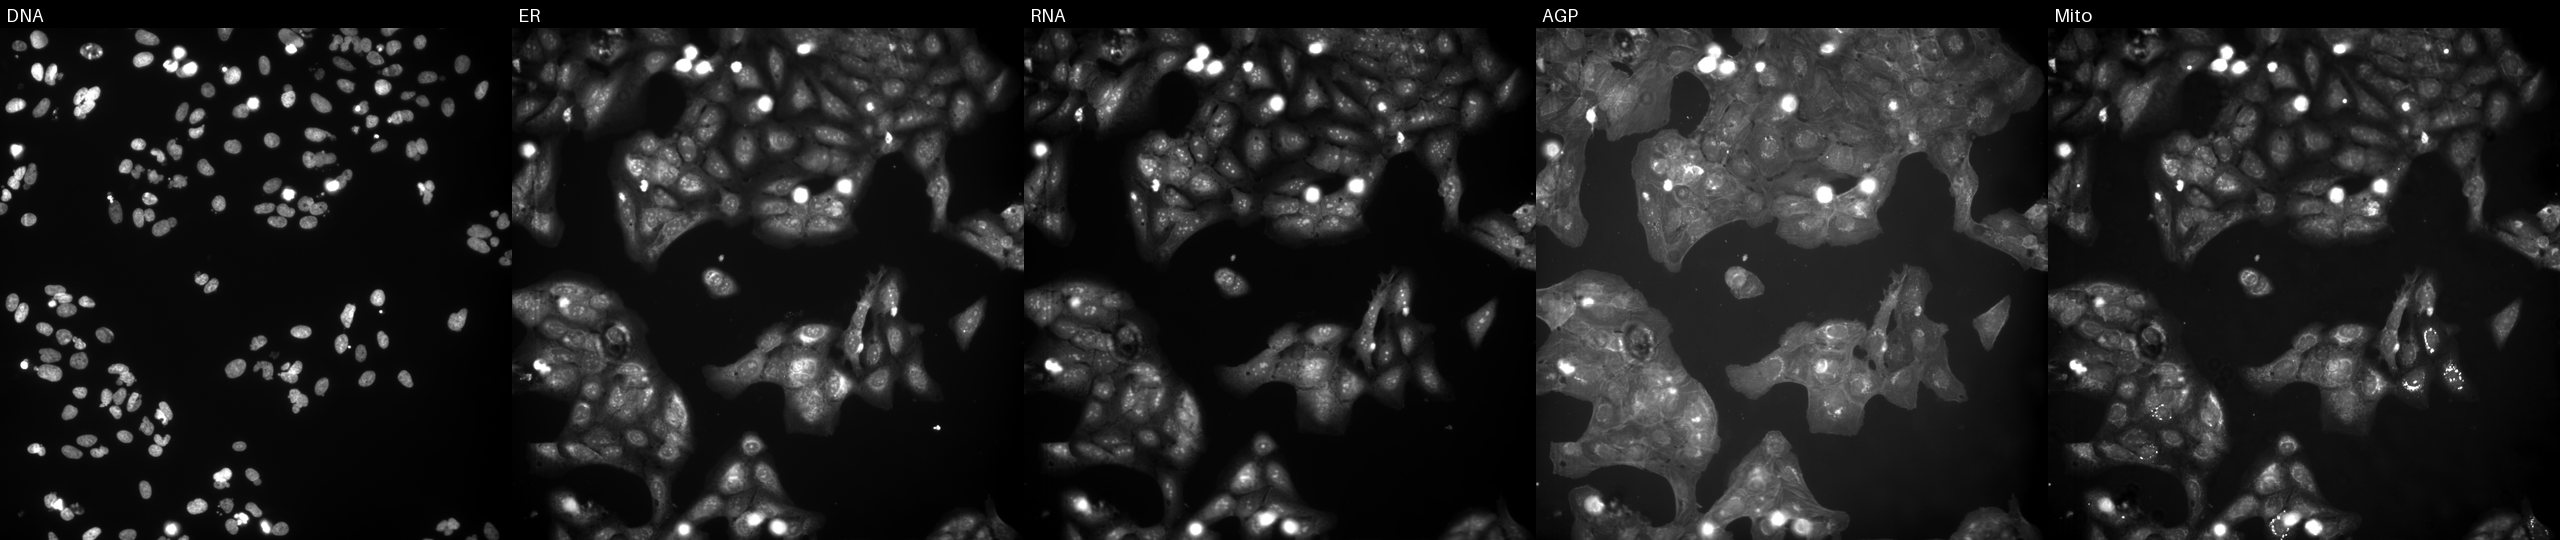
Five-channel Cell Painting image of U2OS cells exposed to a small-molecule compound. Panels show, left to right, Hoechst 33342, concanavalin A, SYTO 14, phalloidin and WGA, MitoTracker. Source 9, plate GR00003382, well A30.